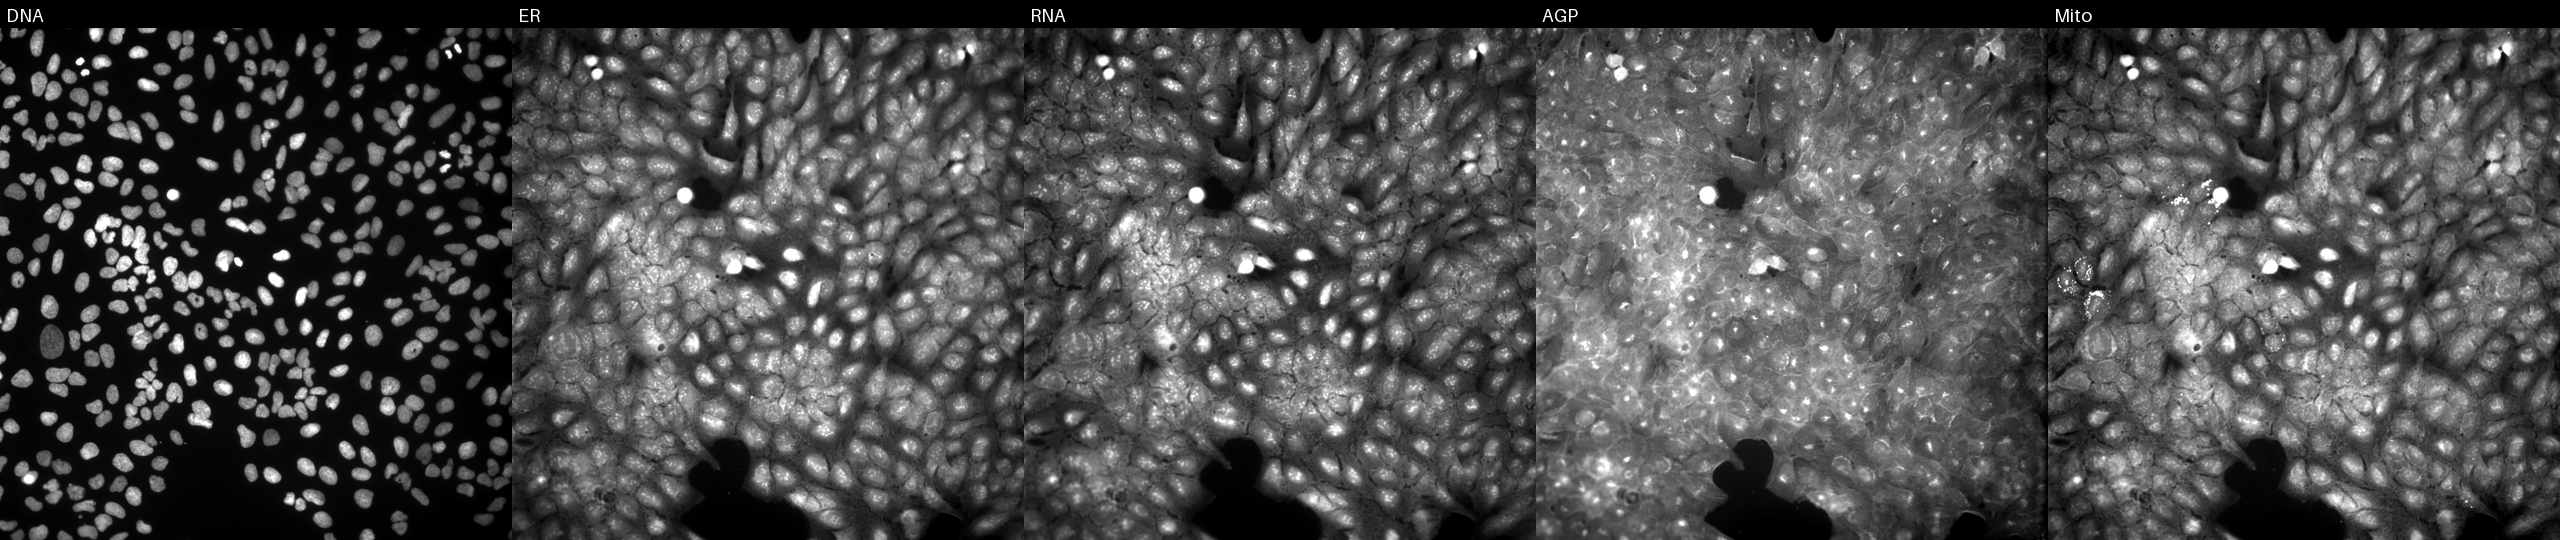
The five panels, left to right, show DNA, ER, RNA, AGP, and Mito. U2OS osteosarcoma cells treated with a small-molecule compound (InChIKey DZJPXVALJSSBHR-UHFFFAOYSA-N) [SMILES: C=CCNC(=O)CN(Cc1ccccc1)S(=O)(=O)c1ccccc1]. Cell Painting assay, JUMP-CP dataset. Source 9, plate GR00003382, well V20.